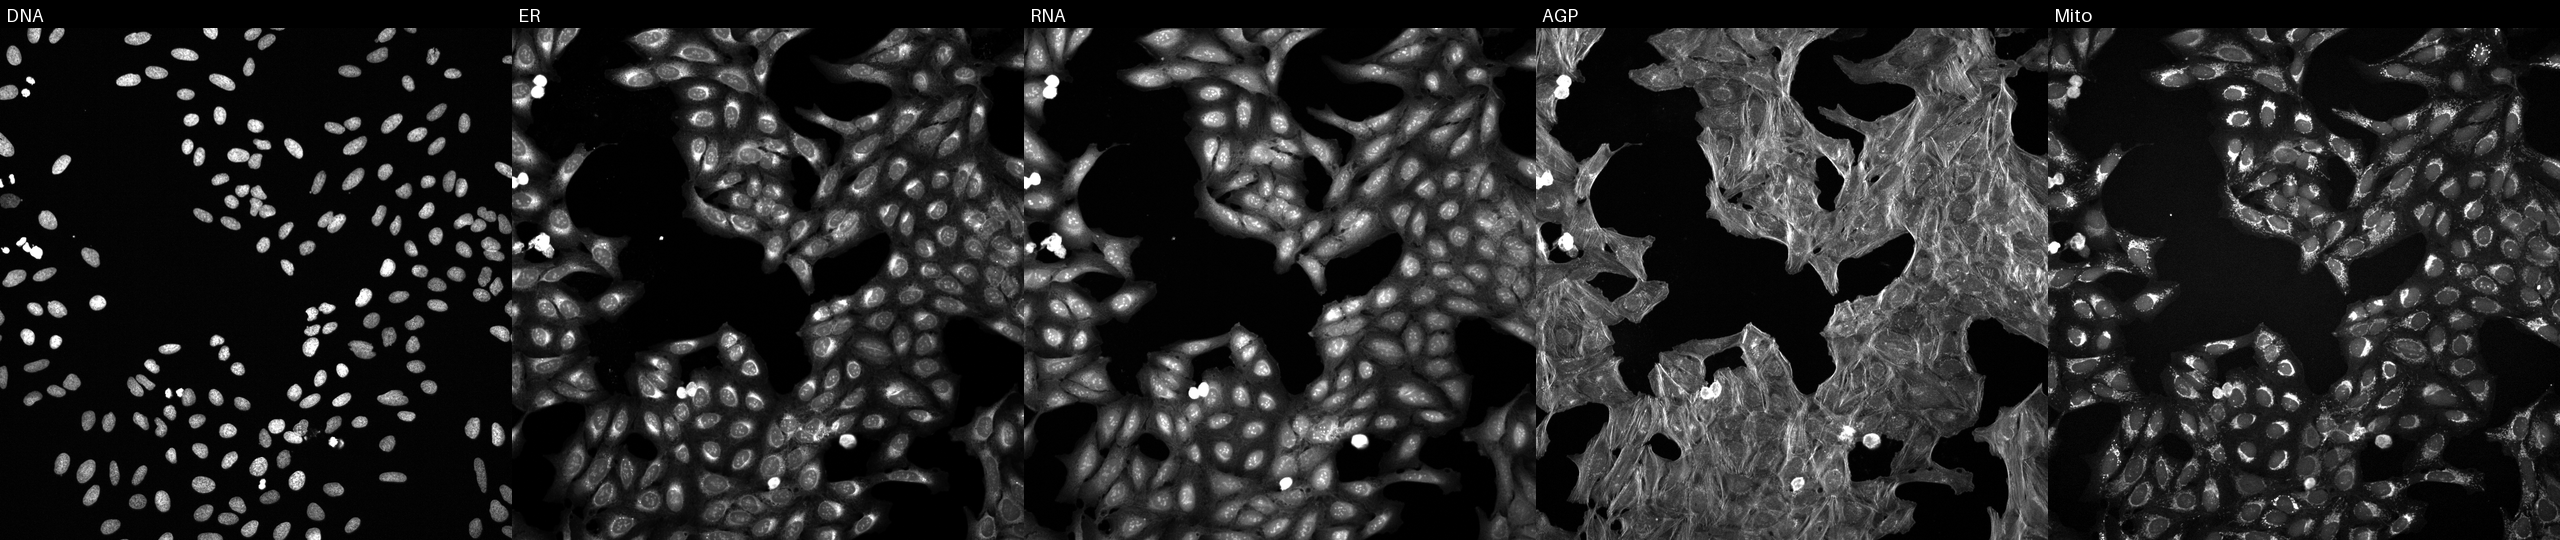
Five-channel Cell Painting image of U2OS cells exposed to a small-molecule compound (InChIKey GMROZDPZEUVIGD-UHFFFAOYSA-N) [SMILES: C=c1[nH]c(=Cc2c(O)[nH]c3ccccc23)c(C)c1CCC(=O)O]. Channels (left→right): DNA (nuclei); ER (endoplasmic reticulum); RNA (nucleoli and cytoplasmic RNA); AGP (actin cytoskeleton, Golgi, and plasma membrane); Mito (mitochondria).